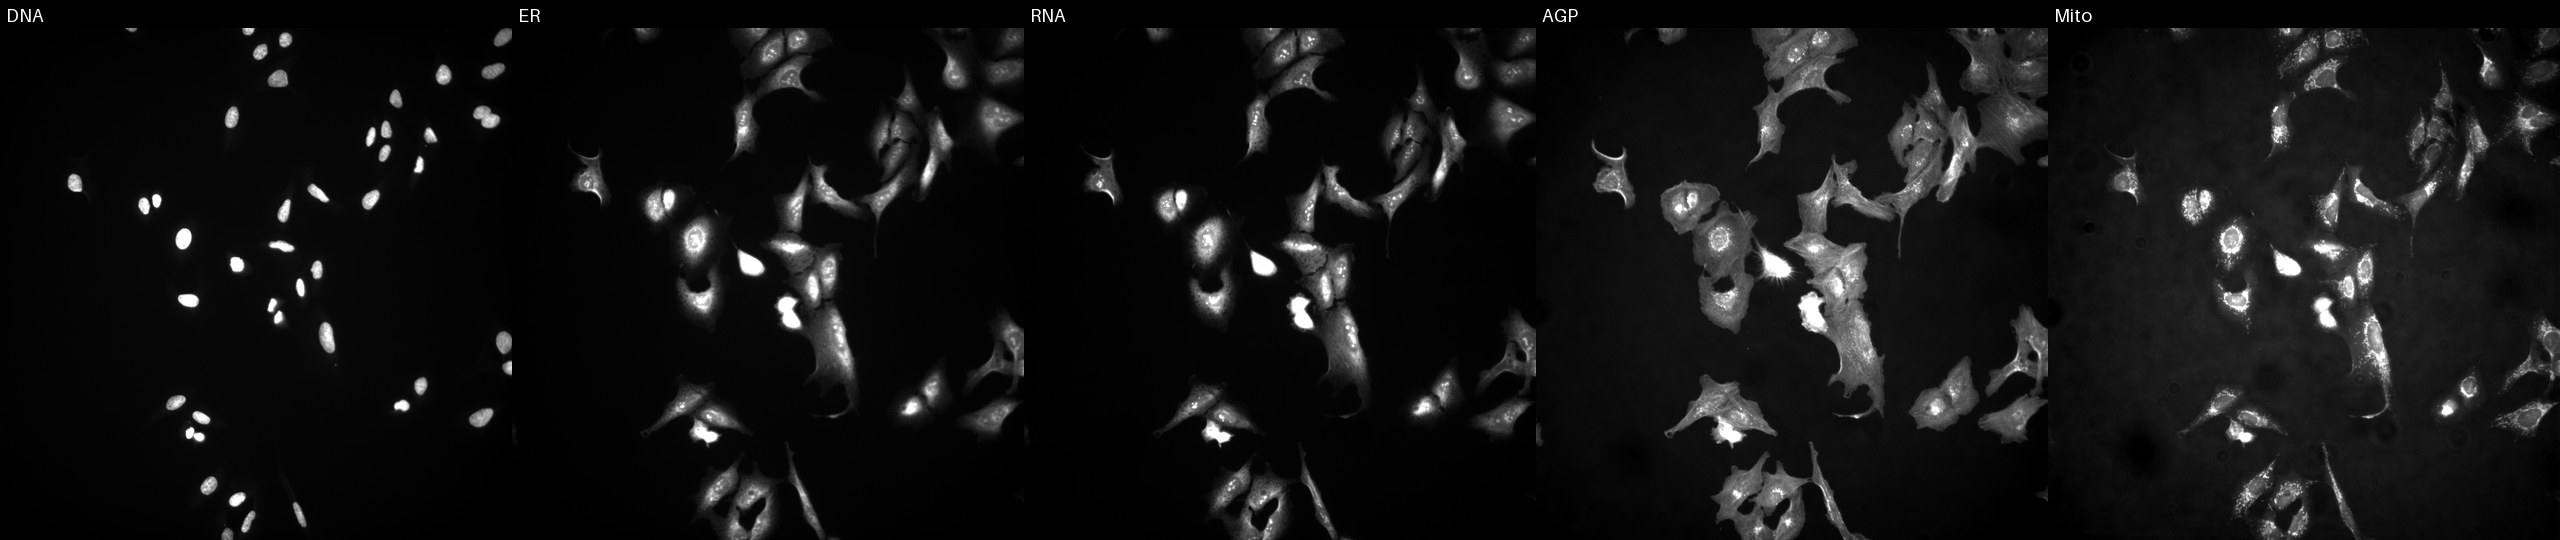
High-content fluorescence microscopy (Cell Painting). Cell line: U2OS. Perturbation: expressing LUCIFERASE (ORF negative control) (JUMP id JCP2022_915130). From left to right: DNA, ER, RNA, AGP, and Mito. Source 4, plate BR00124784, well M19.